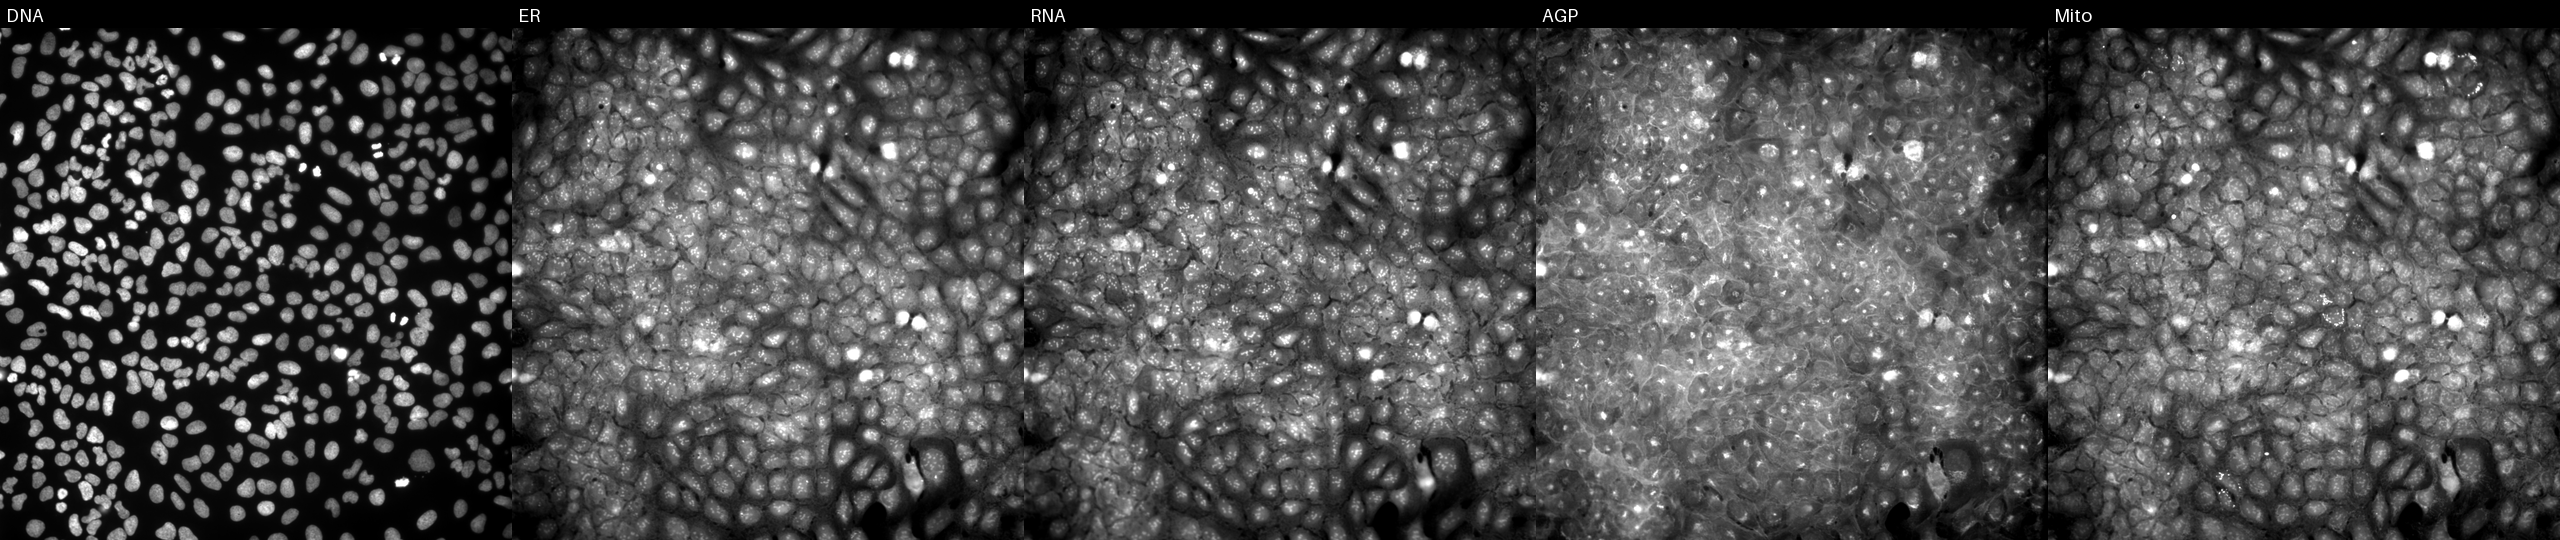
Channels (left→right): DNA, ER, RNA, AGP, and Mito. U2OS osteosarcoma cells exposed to a small-molecule compound (InChIKey OWWLUEIFOIPLRY-UHFFFAOYSA-N) [SMILES: COC(=O)N(C)CCCC1(C)C(=O)N(C)c2ccc(O)cc21]. Cell Painting assay, JUMP-CP dataset. Source 9, plate GR00003381, well Z17.